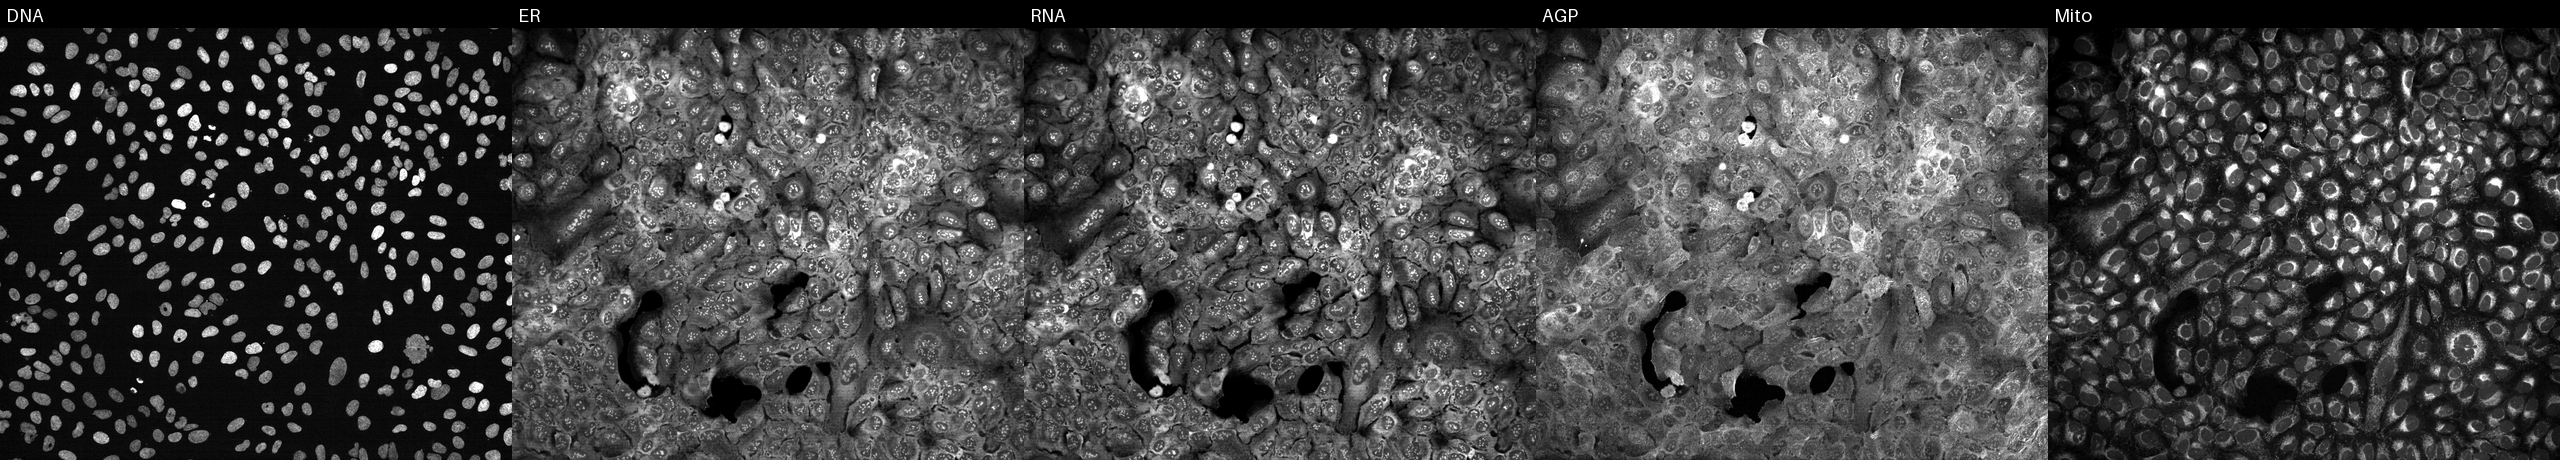
U2OS cells, Cell Painting assay, CRISPR-edited to disrupt DRG2 (JUMP id JCP2022_801919). The five panels, left to right, show Hoechst 33342, concanavalin A, SYTO 14, phalloidin and WGA, MitoTracker. Each panel is percentile-stretched 16-bit fluorescence.